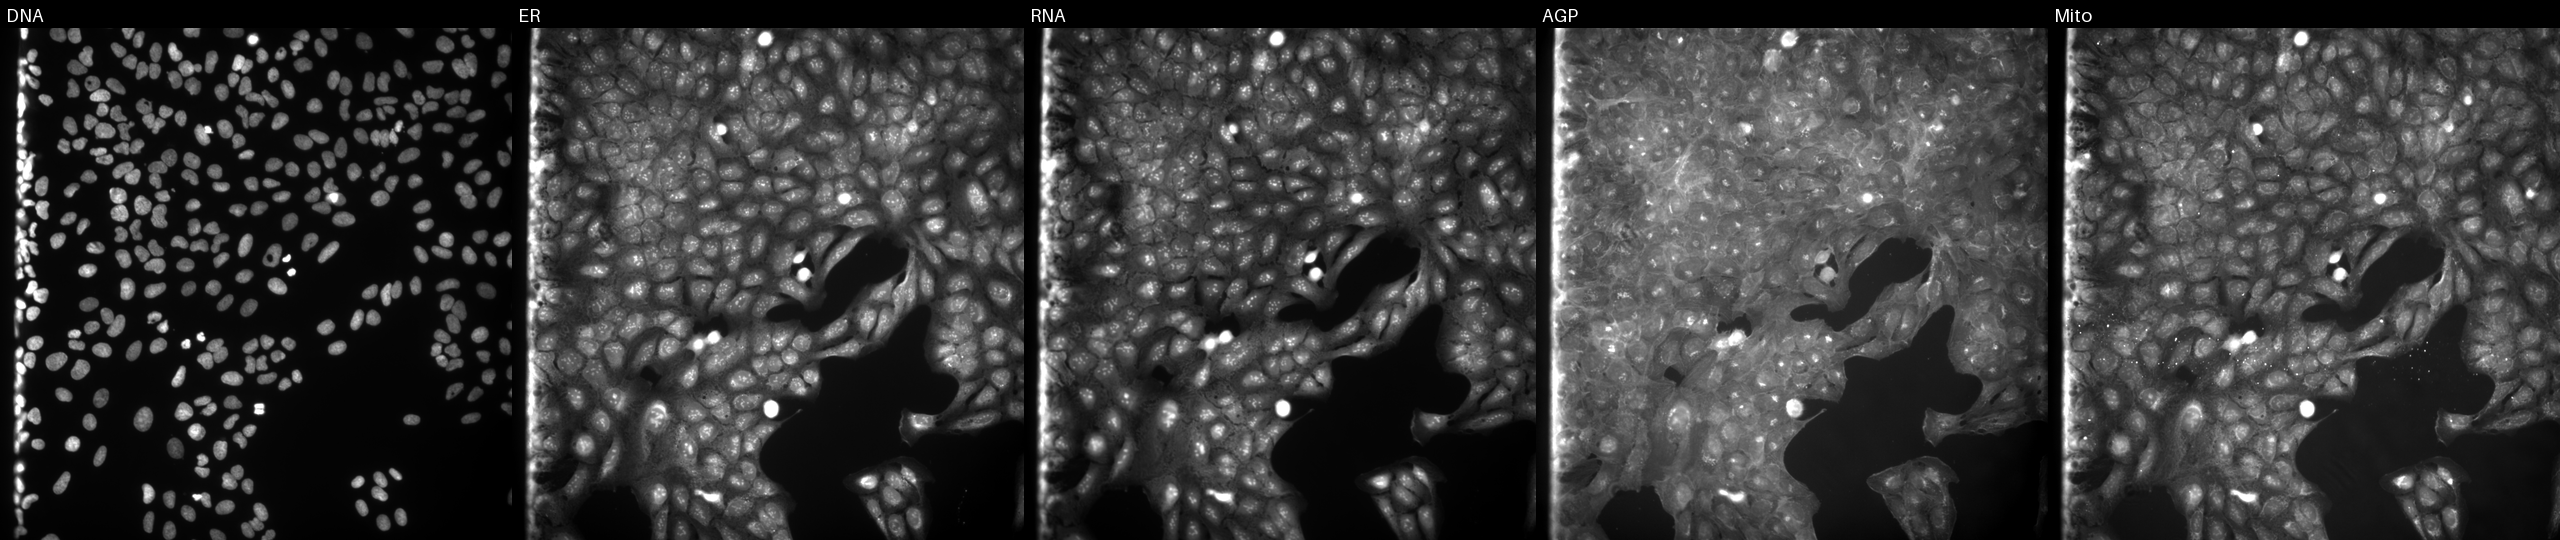
Channels (left→right): Hoechst 33342, concanavalin A, SYTO 14, phalloidin and WGA, MitoTracker. U2OS osteosarcoma cells exposed to a small-molecule compound [SMILES: Cc1ccc(C(=O)CC2(O)C(=O)N(C)c3ccc(Br)cc32)c(C)c1]. Cell Painting assay, JUMP-CP dataset. Source 9, plate GR00003382, well L11.